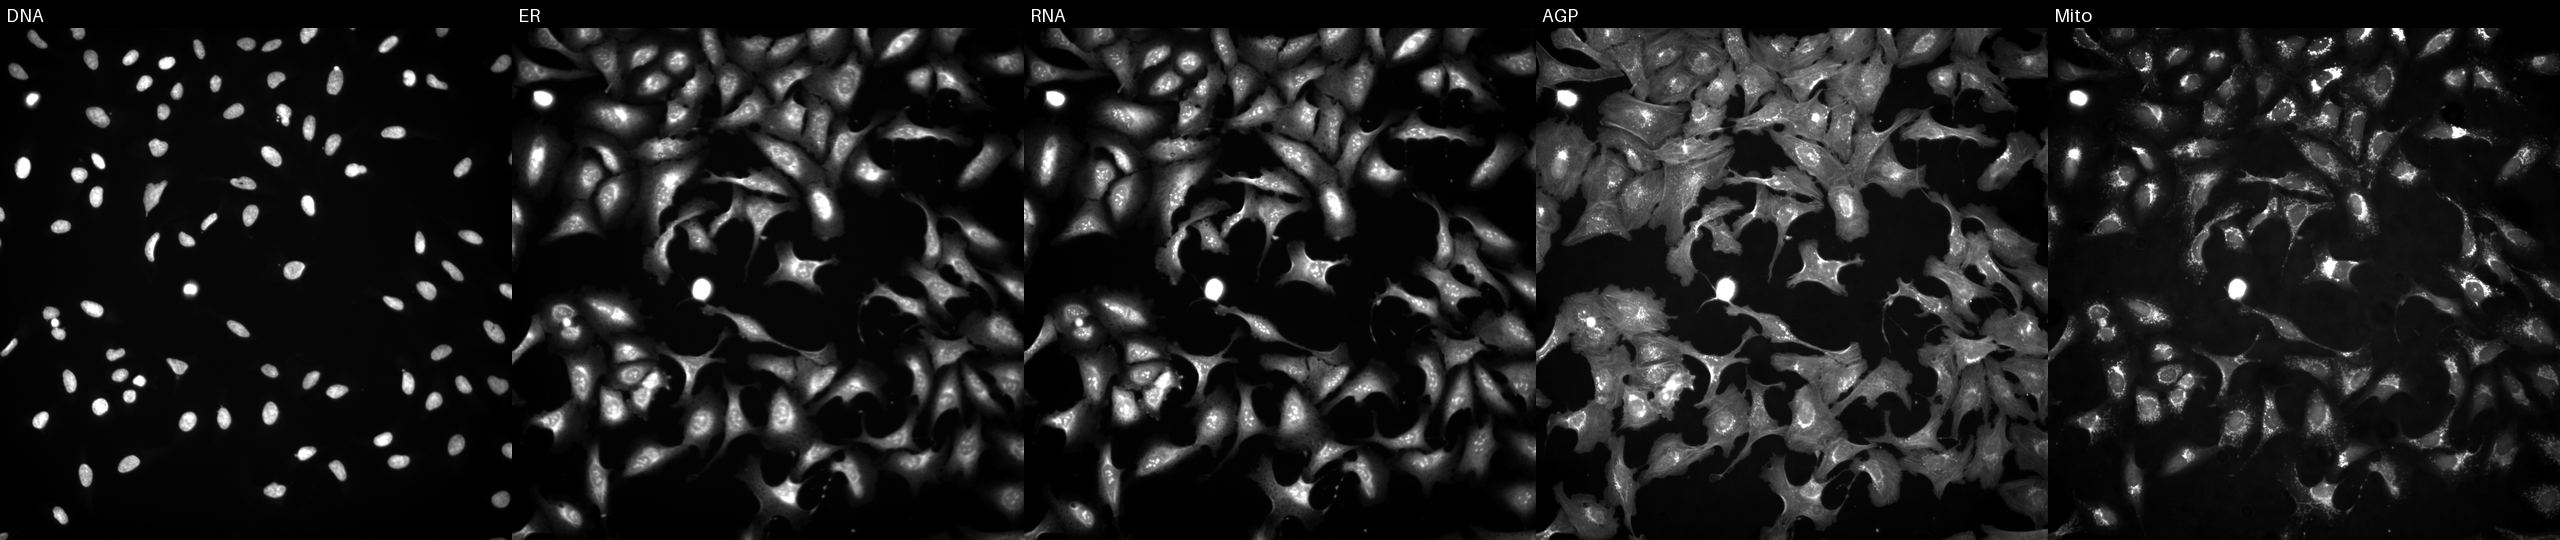
This image strip shows the five Cell Painting channels for a single field of U2OS cells overexpressing PDK2 via ORF transduction. Channels (left→right): DNA, ER, RNA, AGP, and Mito.